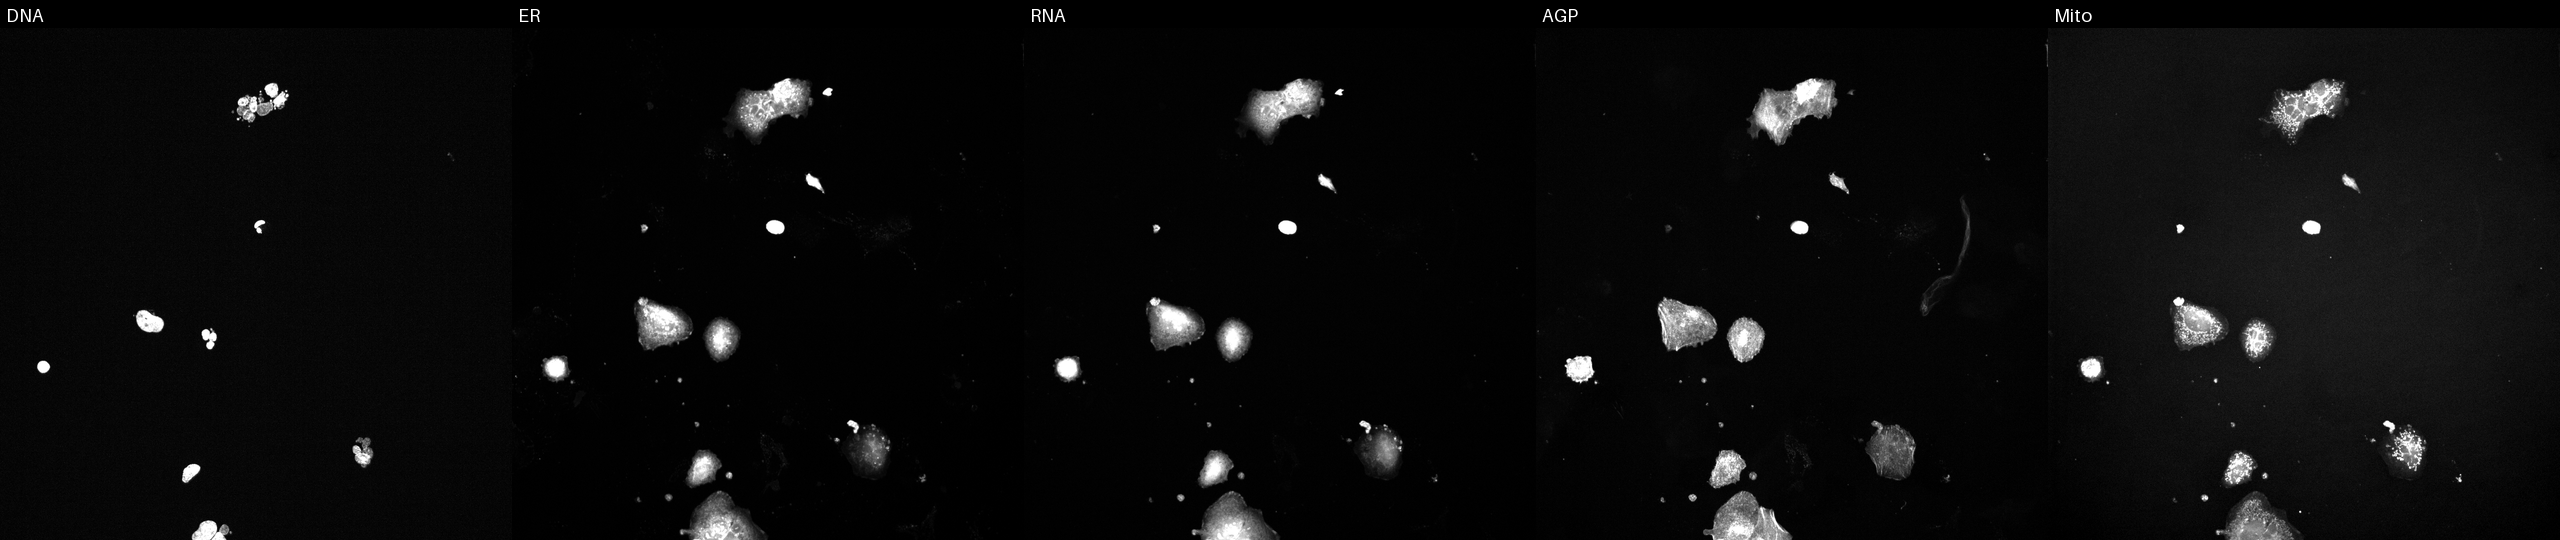
U2OS cells, Cell Painting assay, perturbed with a small-molecule compound (InChIKey MTJHLONVHHPNSI-UHFFFAOYSA-N). The five panels, left to right, show Hoechst 33342, concanavalin A, SYTO 14, phalloidin and WGA, MitoTracker. Each panel is percentile-stretched 16-bit fluorescence.